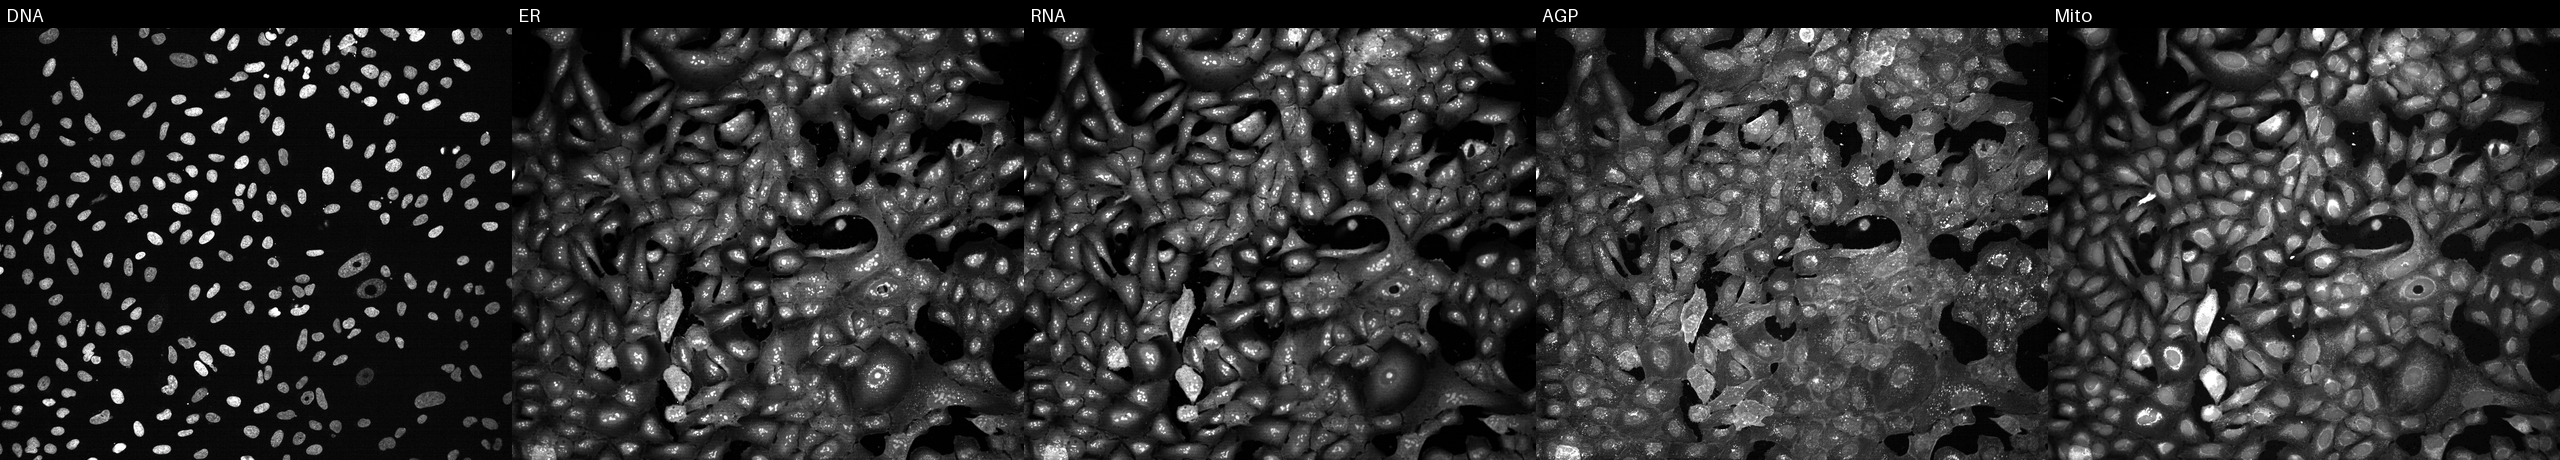
Five-channel Cell Painting image of U2OS cells following CRISPR knockout of SLC1A4. Channels (left→right): DNA (nuclei); ER (endoplasmic reticulum); RNA (nucleoli and cytoplasmic RNA); AGP (actin cytoskeleton, Golgi, and plasma membrane); Mito (mitochondria). Source 13, plate CP-CC9-R1-01, well I20.